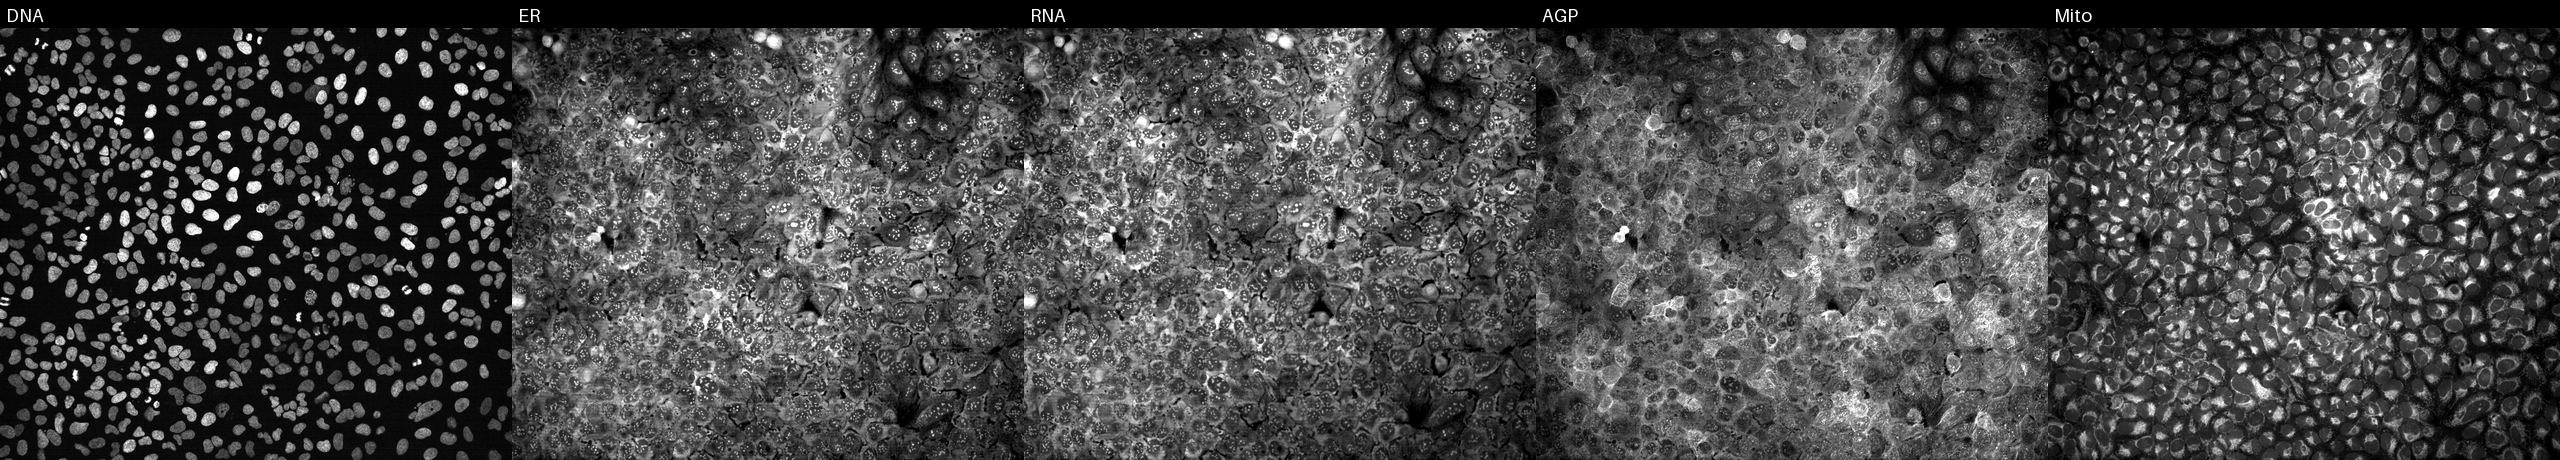
Panels show, left to right, DNA (nuclei); ER (endoplasmic reticulum); RNA (nucleoli and cytoplasmic RNA); AGP (actin cytoskeleton, Golgi, and plasma membrane); Mito (mitochondria). U2OS osteosarcoma cells with TULP2 knocked out by CRISPR. Cell Painting assay, JUMP-CP dataset. Source 13, plate CP-CC9-R4-04, well P22.